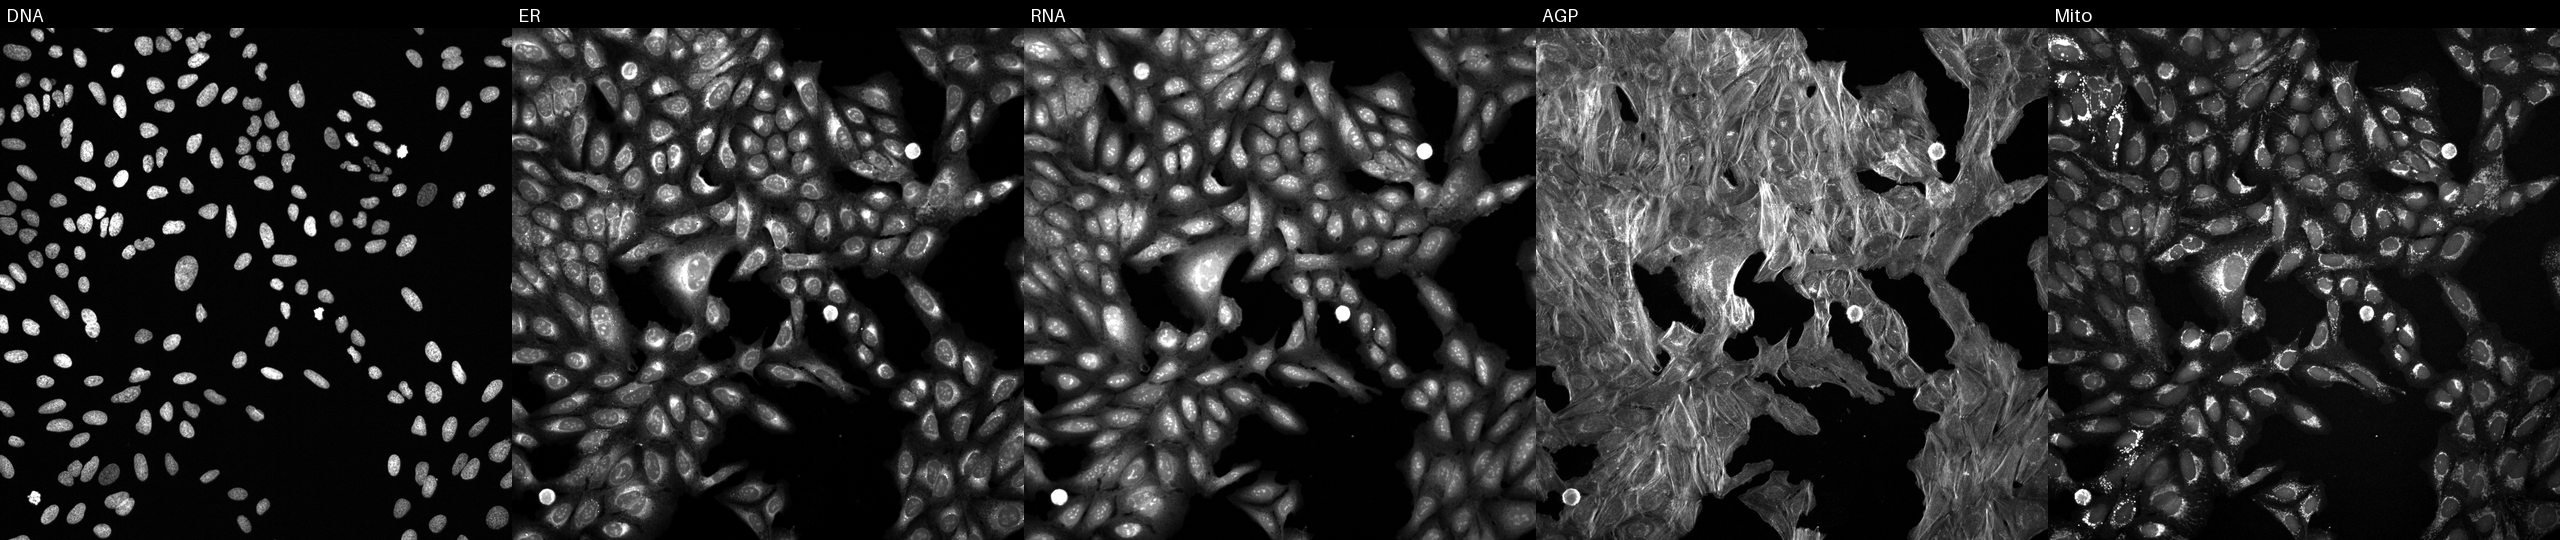
JUMP Cell Painting — TARGET2 plate. U2OS cells perturbed with a small-molecule compound (JUMP id JCP2022_057163). Panels show, left to right, DNA, ER, RNA, AGP, and Mito. Source 6, plate 110000293093, well I21.